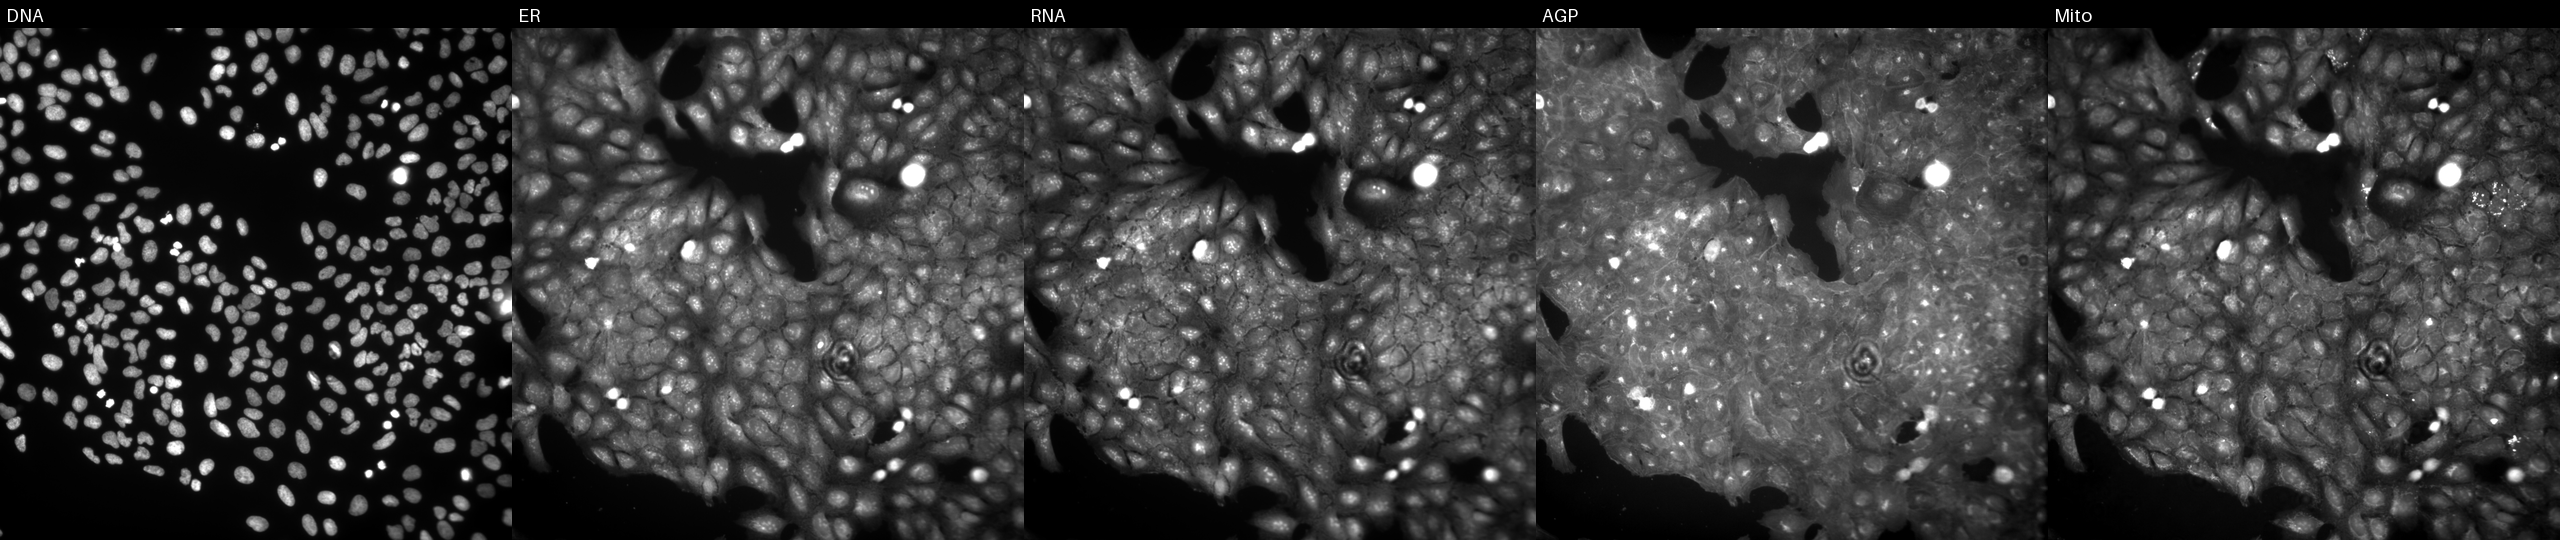
JUMP Cell Painting — COMPOUND plate. U2OS cells exposed to a small-molecule compound (InChIKey GMDIHVABFGQCSB-UHFFFAOYSA-N). Channels (left→right): DNA (nuclei); ER (endoplasmic reticulum); RNA (nucleoli and cytoplasmic RNA); AGP (actin cytoskeleton, Golgi, and plasma membrane); Mito (mitochondria). Source 9, plate GR00003382, well U41.